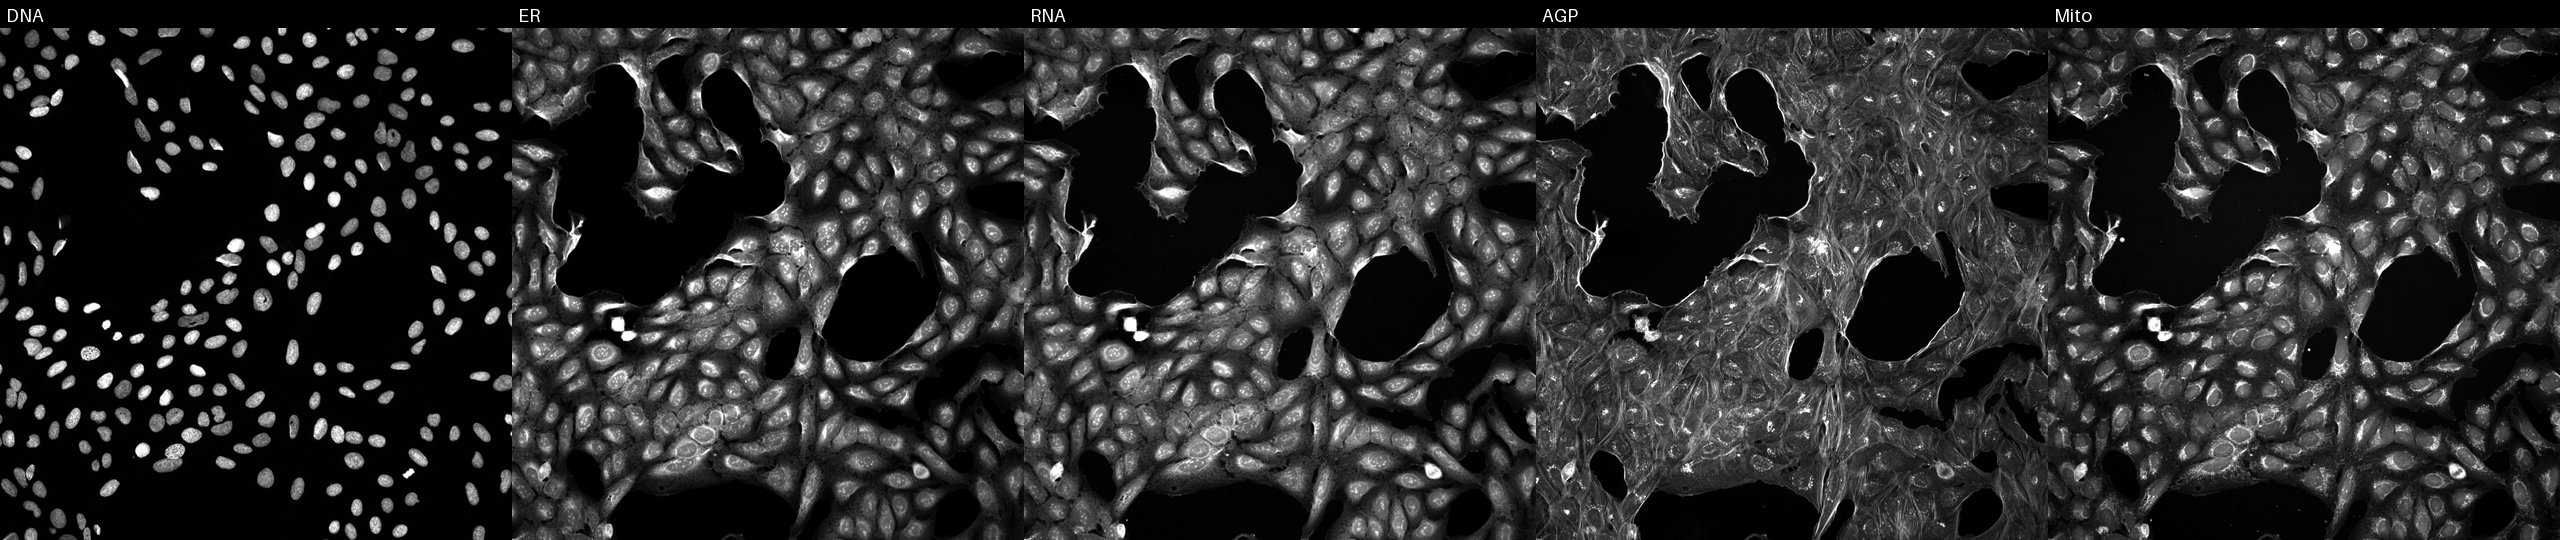
High-content fluorescence microscopy (Cell Painting). Cell line: U2OS. Perturbation: exposed to a small-molecule compound (InChIKey NITYDPDXAAFEIT-UHFFFAOYSA-N) (JUMP id JCP2022_059269). From left to right: Hoechst 33342, concanavalin A, SYTO 14, phalloidin and WGA, MitoTracker. Source 5, plate ACPJUM032, well M17.